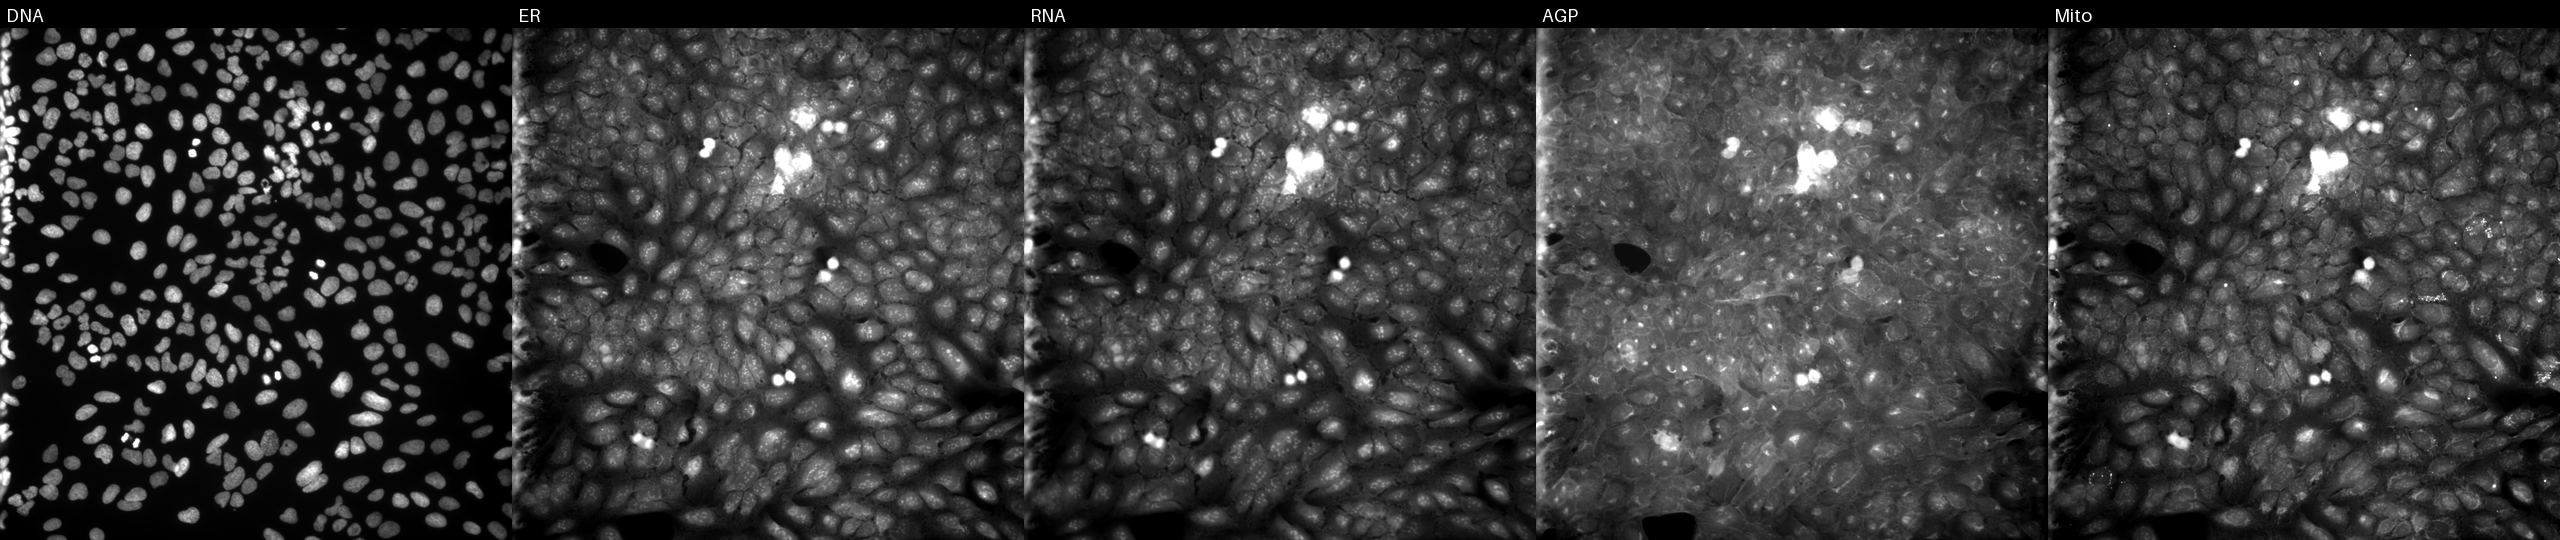
Five-channel Cell Painting image of U2OS cells treated with a small-molecule compound. From left to right: Hoechst 33342, concanavalin A, SYTO 14, phalloidin and WGA, MitoTracker.